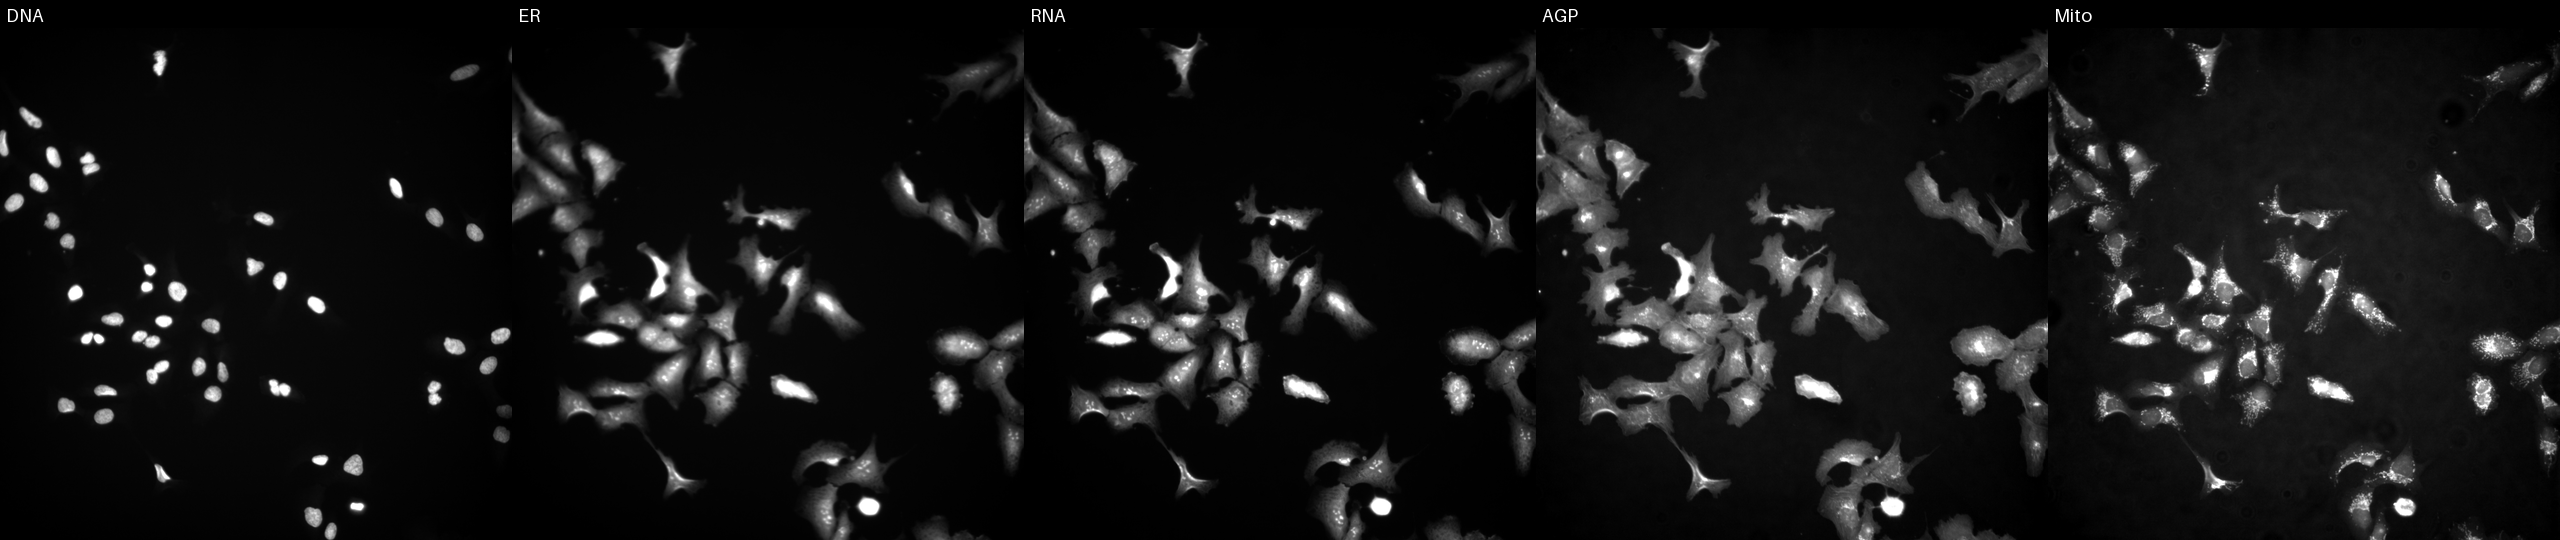
U2OS cells, Cell Painting assay, overexpressing ZNF345 via ORF transduction (JUMP id JCP2022_902695). Panels show, left to right, DNA, ER, RNA, AGP, and Mito. Each panel is percentile-stretched 16-bit fluorescence.